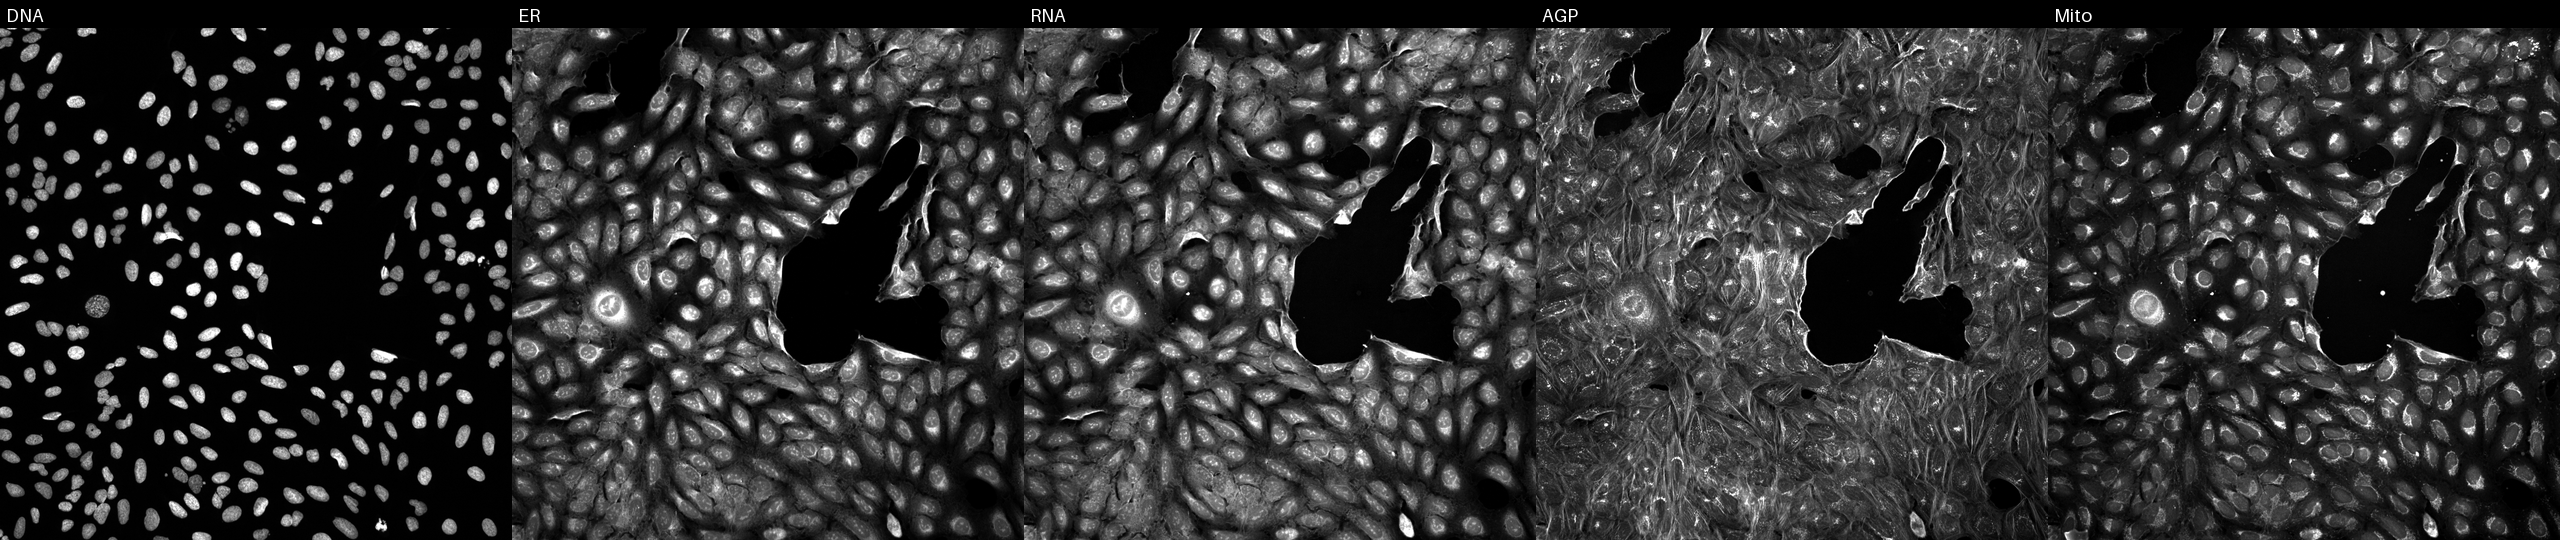
U2OS cells, Cell Painting assay, exposed to DMSO alone as a negative control. The five panels, left to right, show DNA (nuclei); ER (endoplasmic reticulum); RNA (nucleoli and cytoplasmic RNA); AGP (actin cytoskeleton, Golgi, and plasma membrane); Mito (mitochondria). Each panel is percentile-stretched 16-bit fluorescence.